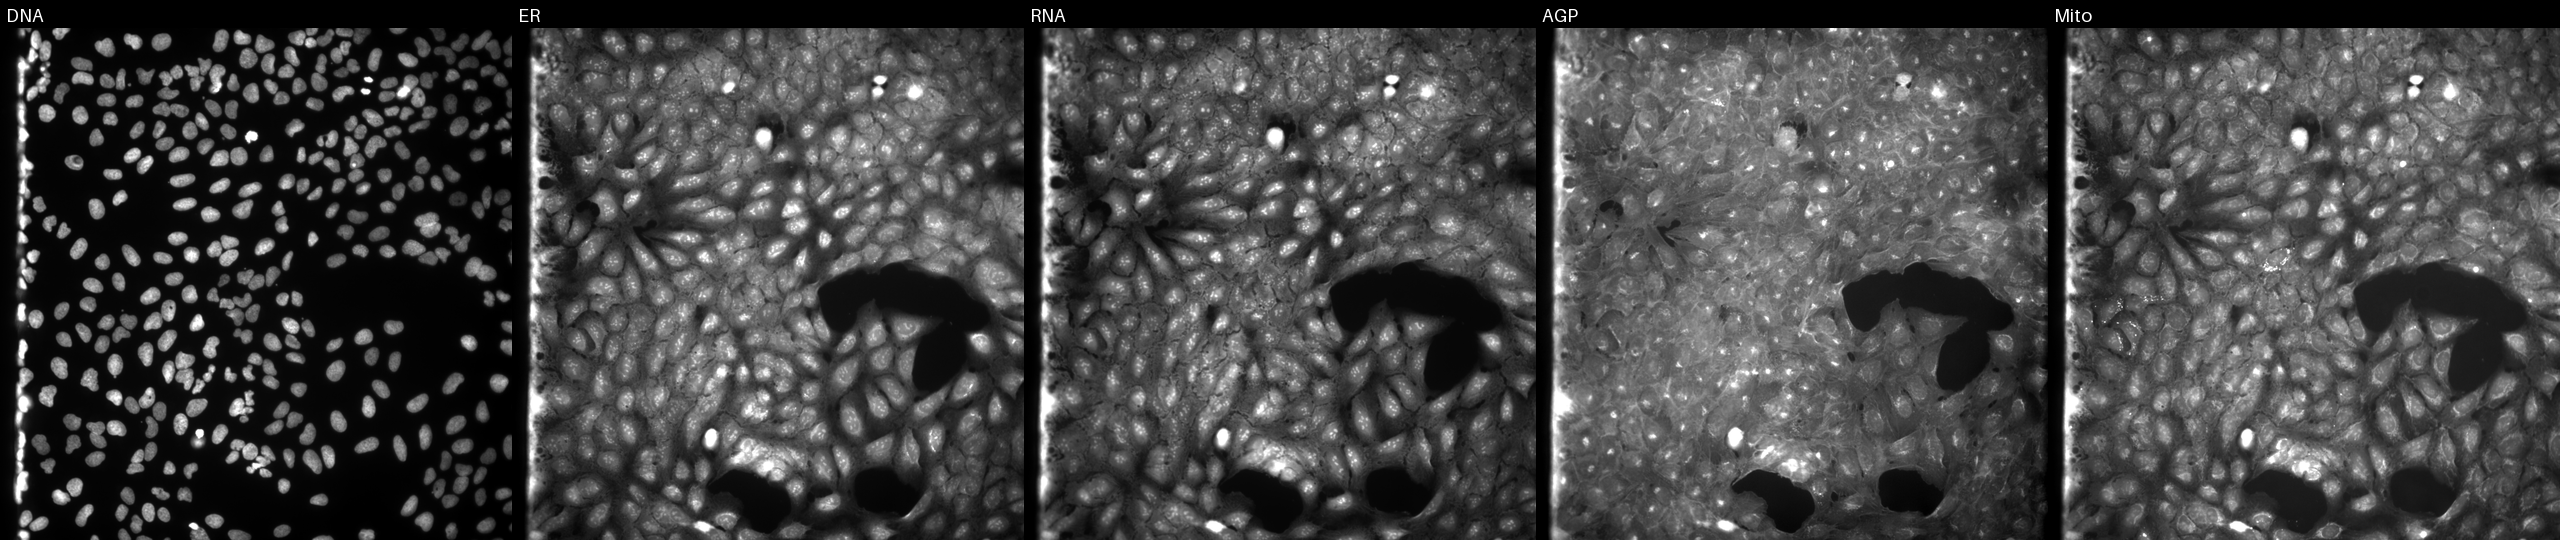
U2OS cells, Cell Painting assay, exposed to a small-molecule compound (InChIKey YRJWRKOSOYNWNG-UHFFFAOYSA-N) [SMILES: COc1ccc(-c2c[nH]n(-c3ccccc3)c2=N)cc1OC] (JUMP id JCP2022_110332). Panels show, left to right, DNA, ER, RNA, AGP, and Mito. Each panel is percentile-stretched 16-bit fluorescence.